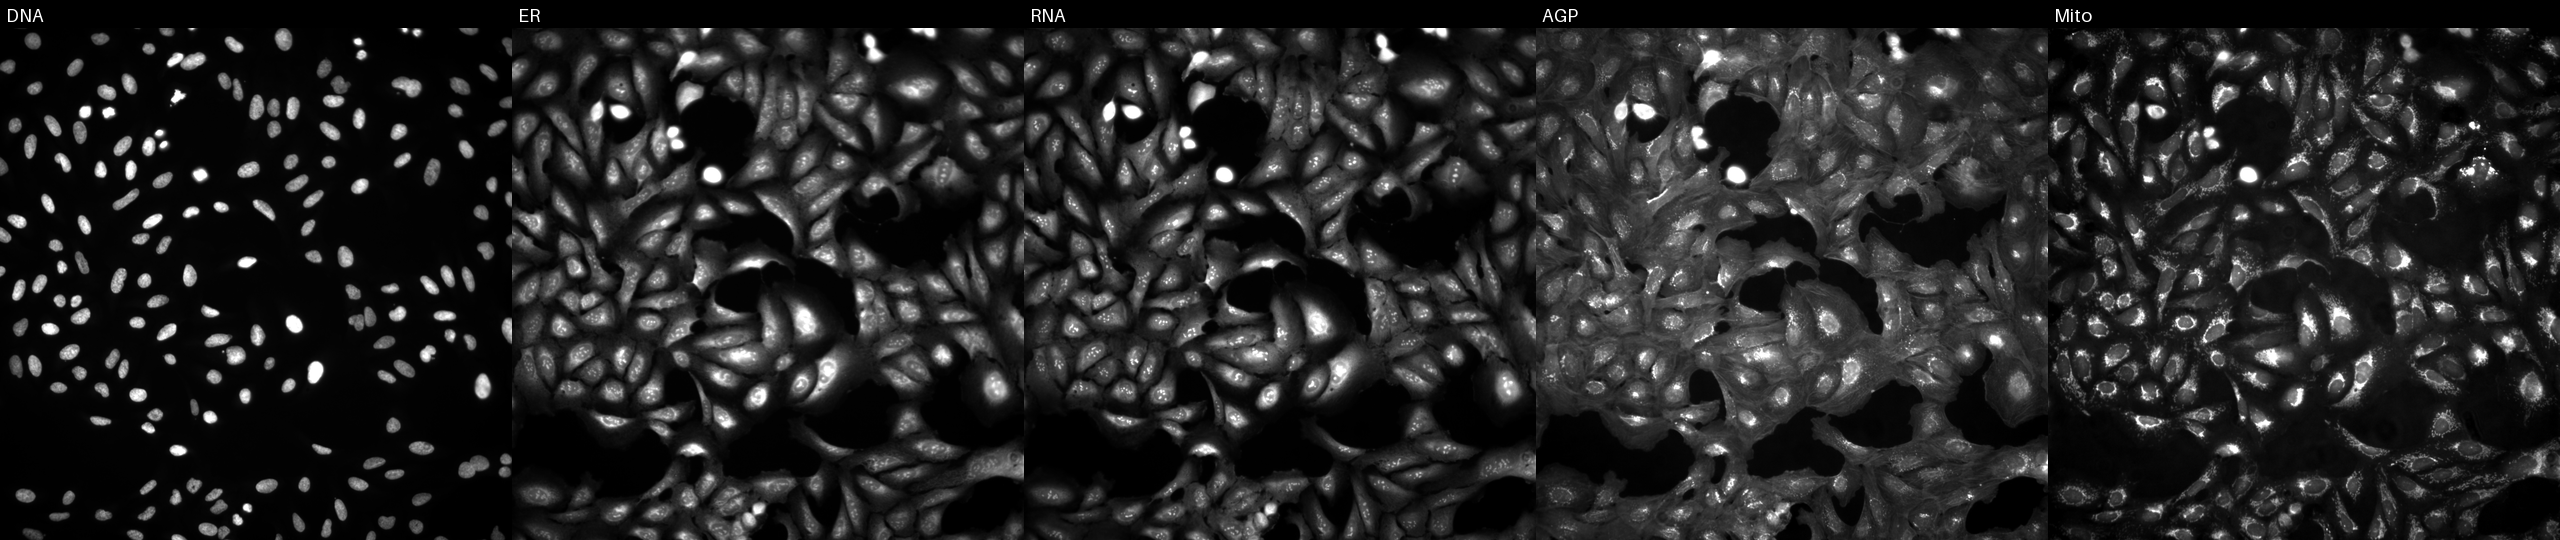
The five panels, left to right, show DNA (nuclei); ER (endoplasmic reticulum); RNA (nucleoli and cytoplasmic RNA); AGP (actin cytoskeleton, Golgi, and plasma membrane); Mito (mitochondria). U2OS osteosarcoma cells in an empty control well (no perturbation). Cell Painting assay, JUMP-CP dataset.